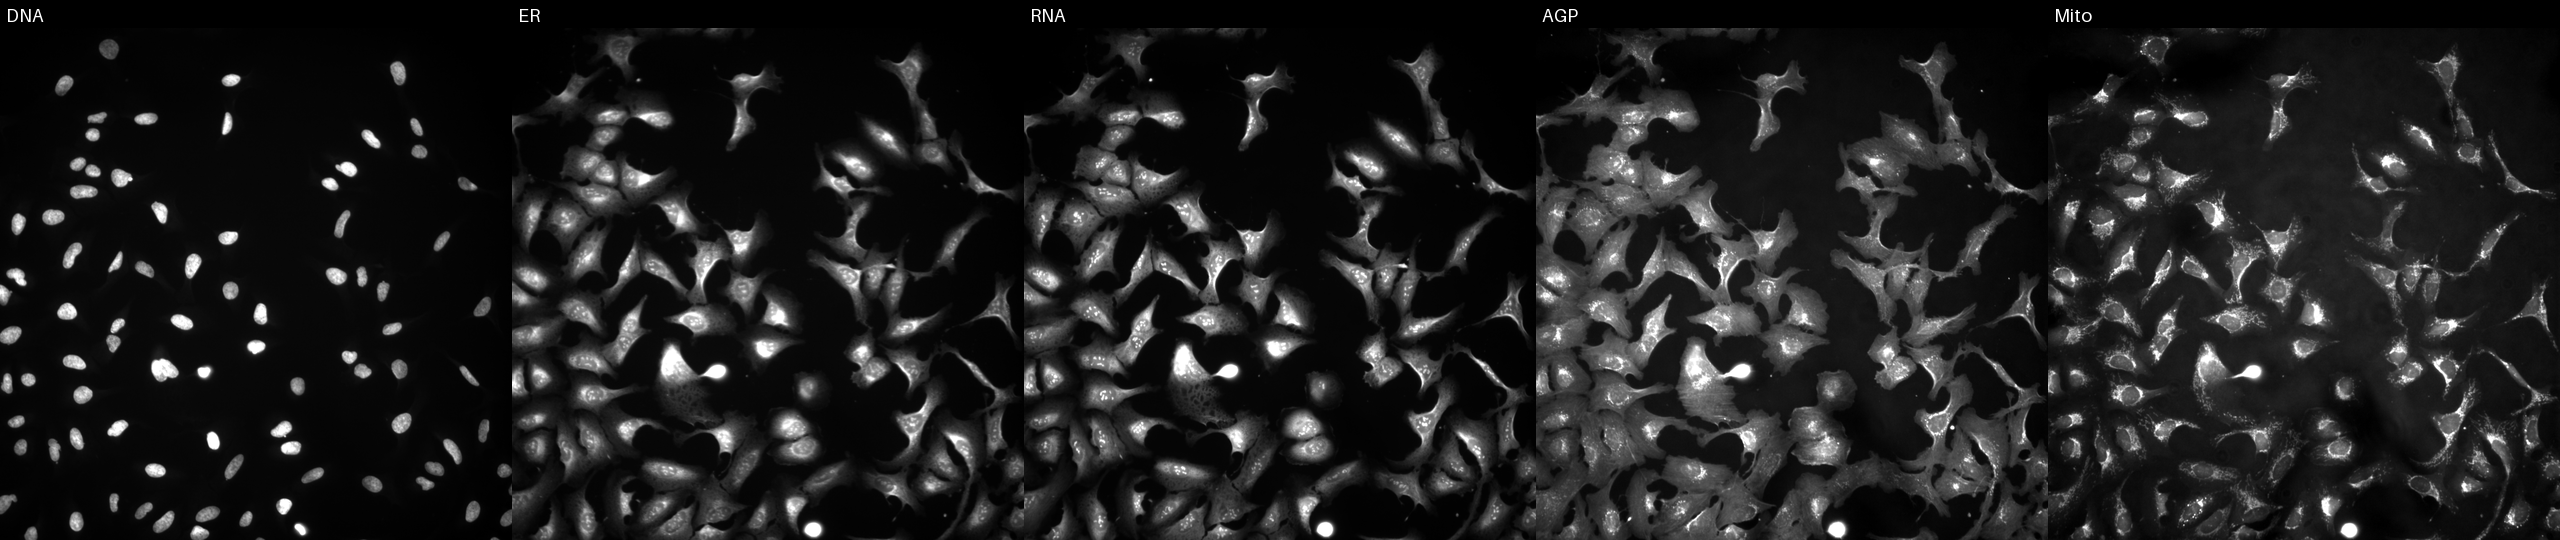
JUMP Cell Painting — ORF plate. U2OS cells overexpressing DYNC1I1 via ORF transduction. Panels show, left to right, DNA, ER, RNA, AGP, and Mito.